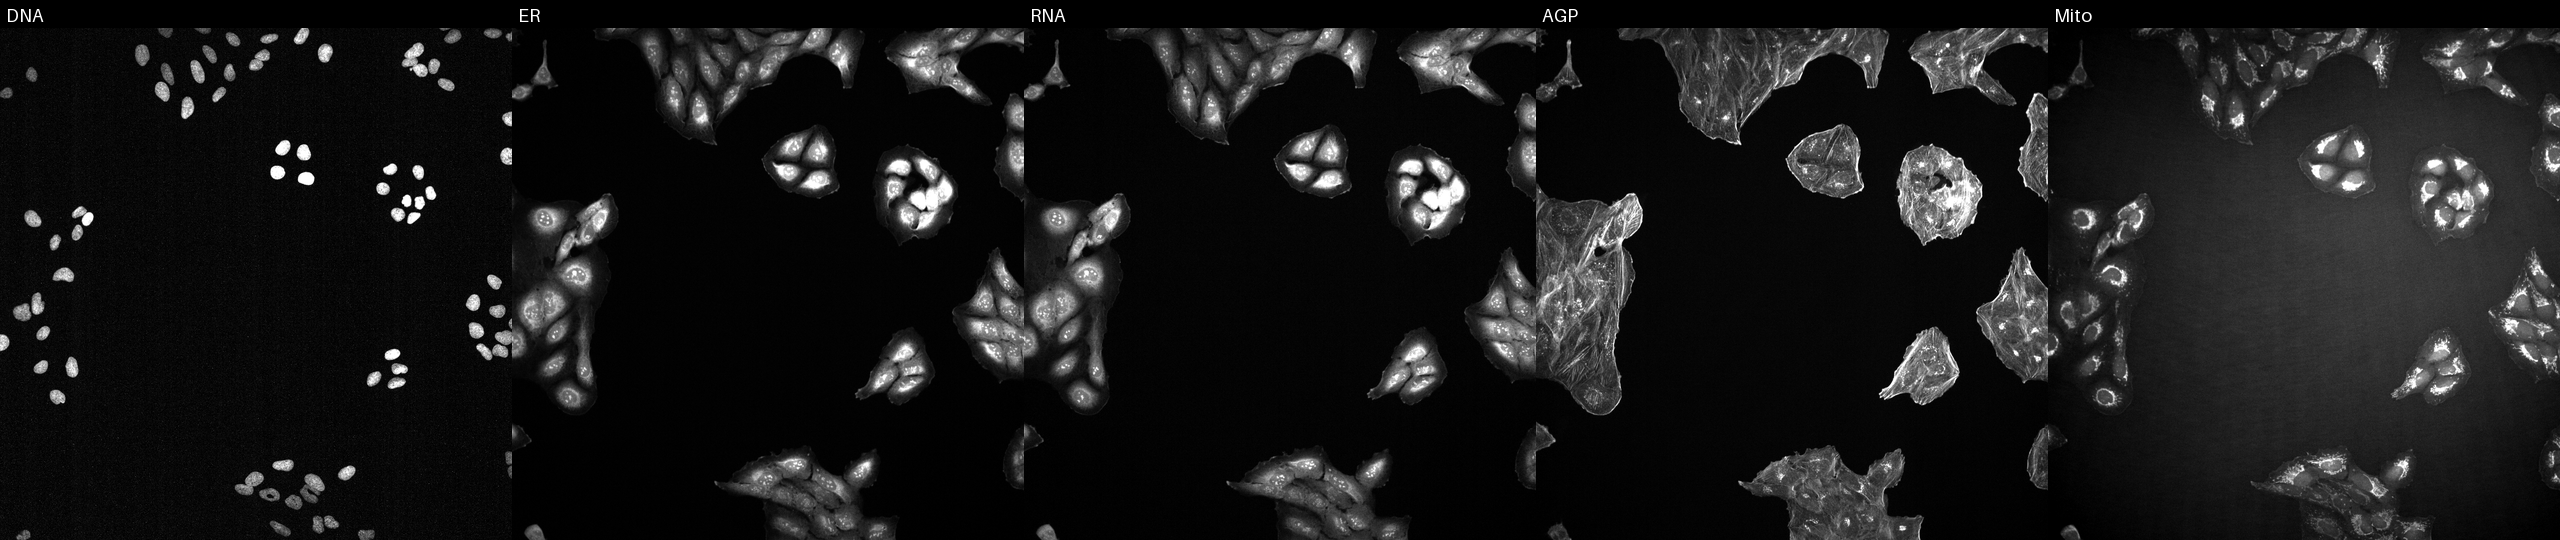
JUMP Cell Painting — TARGET2 plate. U2OS cells perturbed with a small-molecule compound (InChIKey PDMUULPVBYQBBK-UHFFFAOYSA-N). From left to right: Hoechst 33342, concanavalin A, SYTO 14, phalloidin and WGA, MitoTracker.